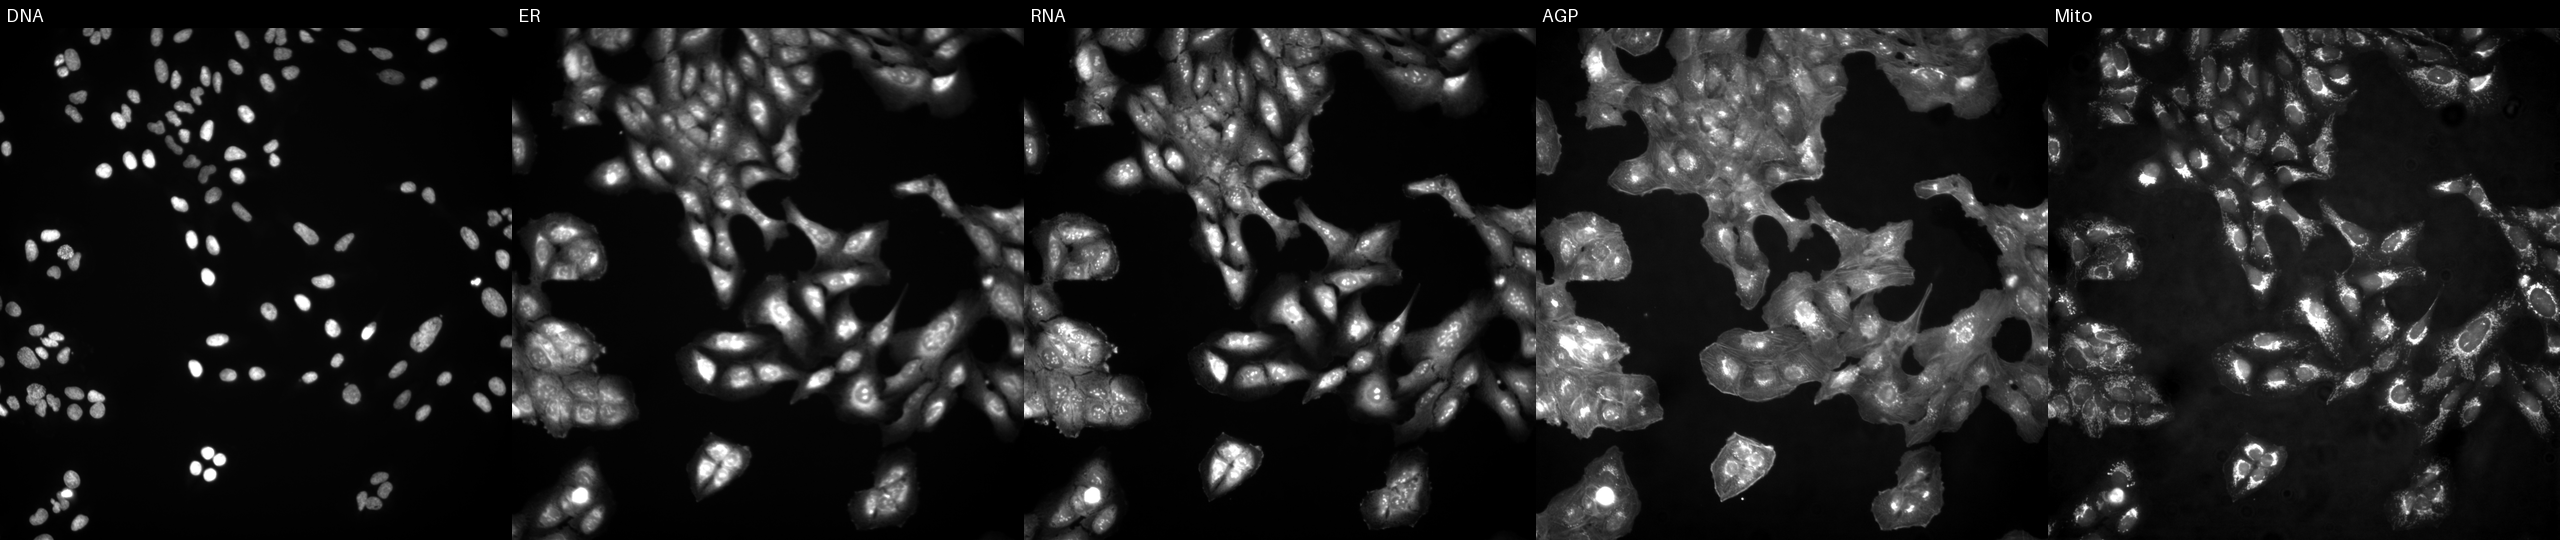
U2OS cells, Cell Painting assay, untreated (empty-well control). Channels (left→right): Hoechst 33342, concanavalin A, SYTO 14, phalloidin and WGA, MitoTracker. Each panel is percentile-stretched 16-bit fluorescence.